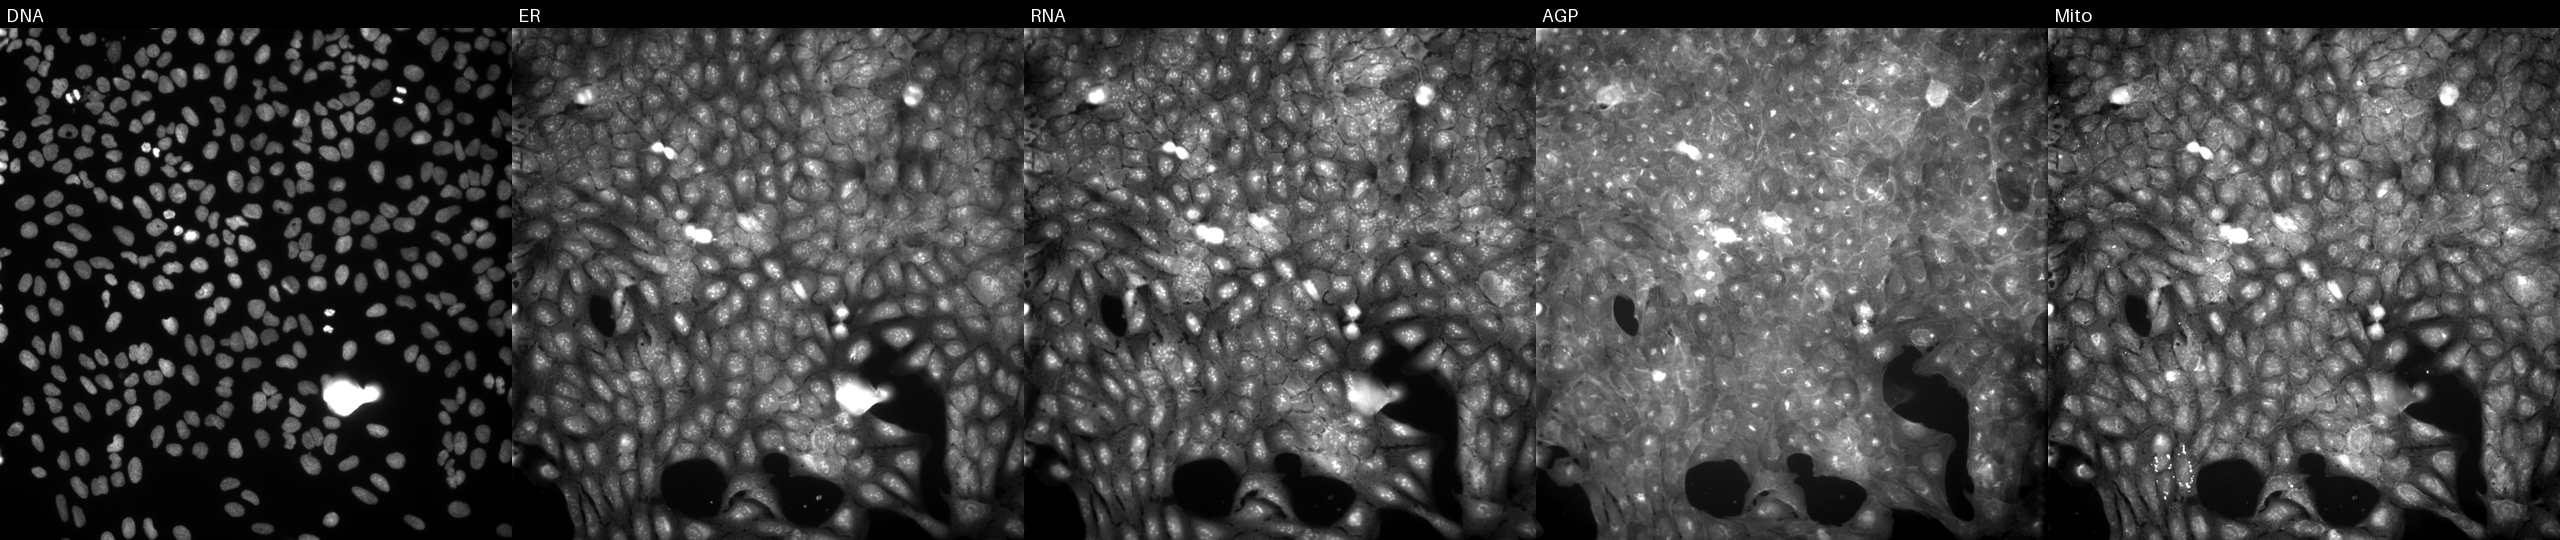
Five-channel Cell Painting image of U2OS cells exposed to a small-molecule compound [SMILES: CCOC(=O)N1CCN(S(=O)(=O)c2ccc(NC(C)=O)cc2)CC1]. From left to right: DNA (nuclei); ER (endoplasmic reticulum); RNA (nucleoli and cytoplasmic RNA); AGP (actin cytoskeleton, Golgi, and plasma membrane); Mito (mitochondria). Source 9, plate GR00003382, well Q19.